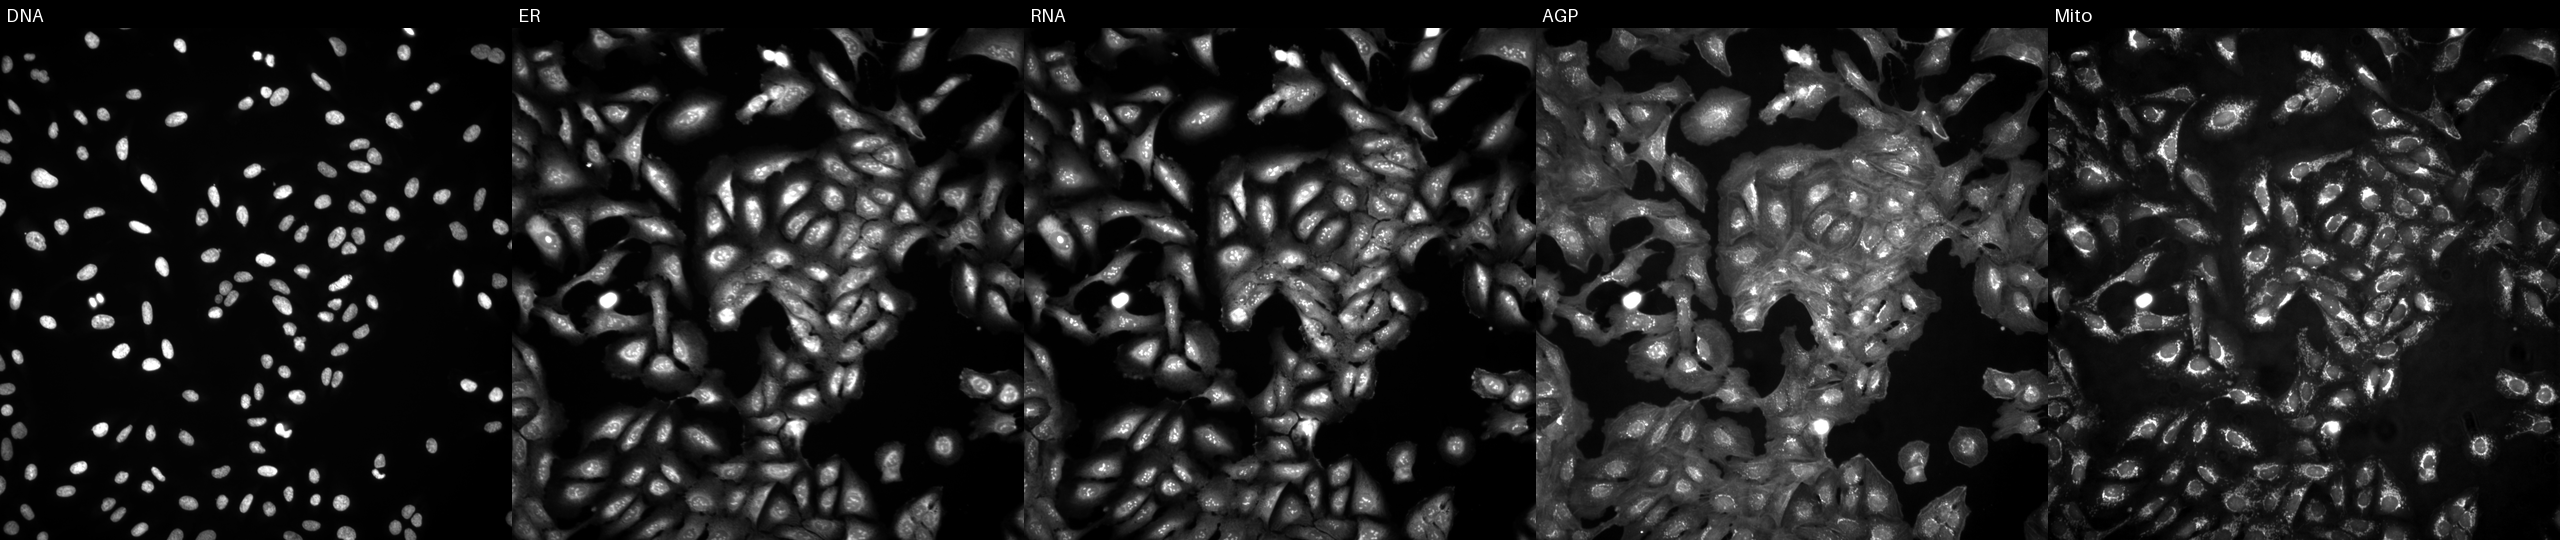
JUMP Cell Painting — ORF plate. U2OS cells untreated (empty-well control) (JUMP id JCP2022_999999). From left to right: Hoechst 33342, concanavalin A, SYTO 14, phalloidin and WGA, MitoTracker.